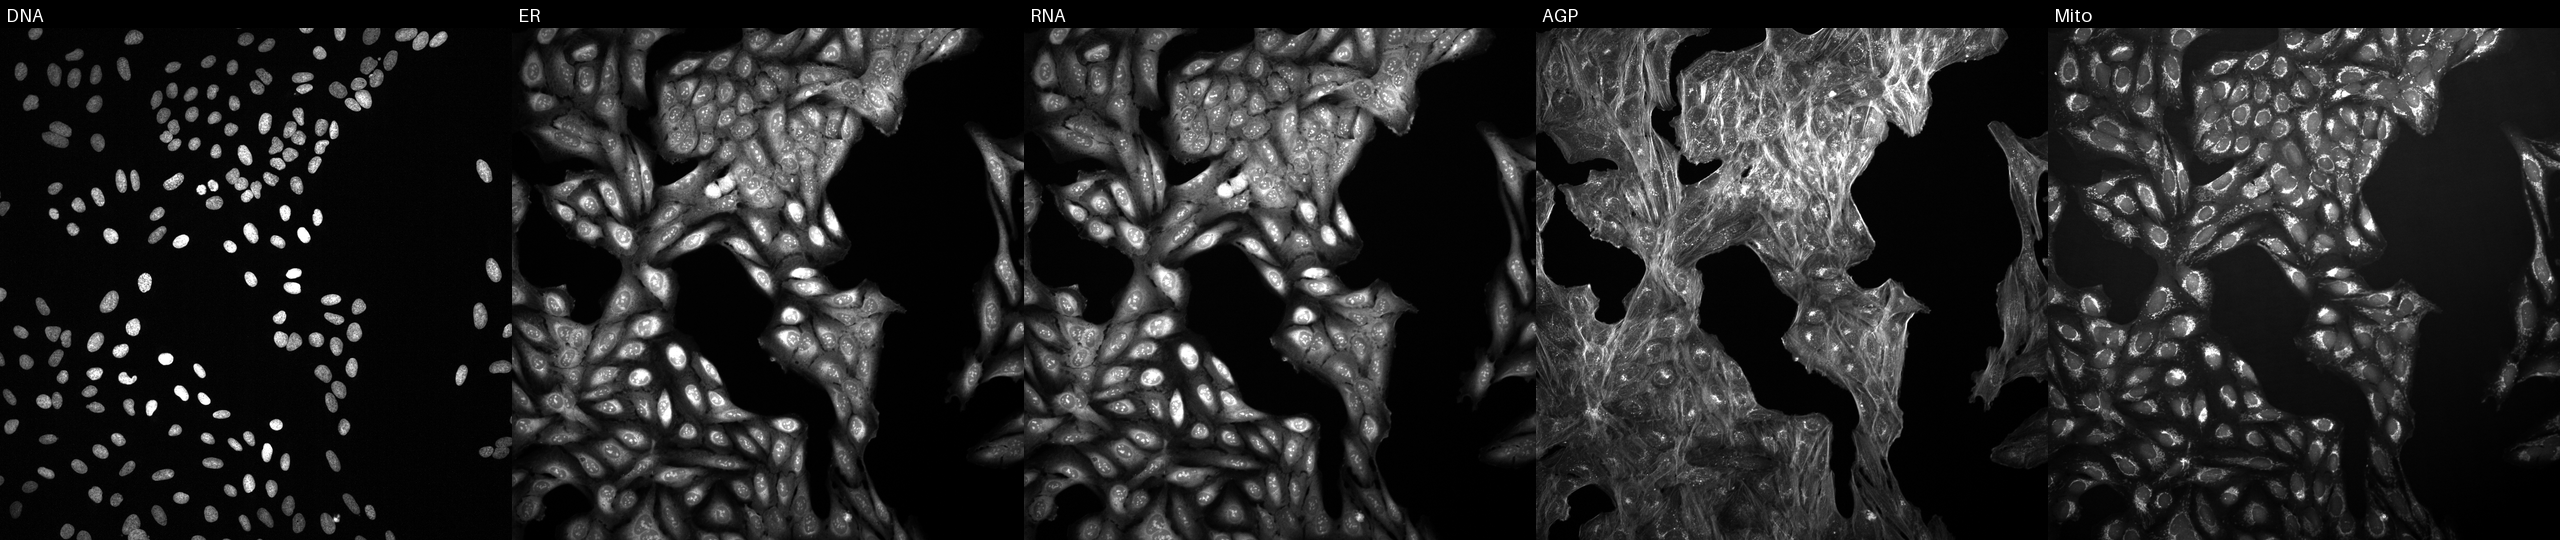
Panels show, left to right, DNA, ER, RNA, AGP, and Mito. U2OS osteosarcoma cells exposed to the positive-control compound dexamethasone (JUMP id JCP2022_025848). Cell Painting assay, JUMP-CP dataset.